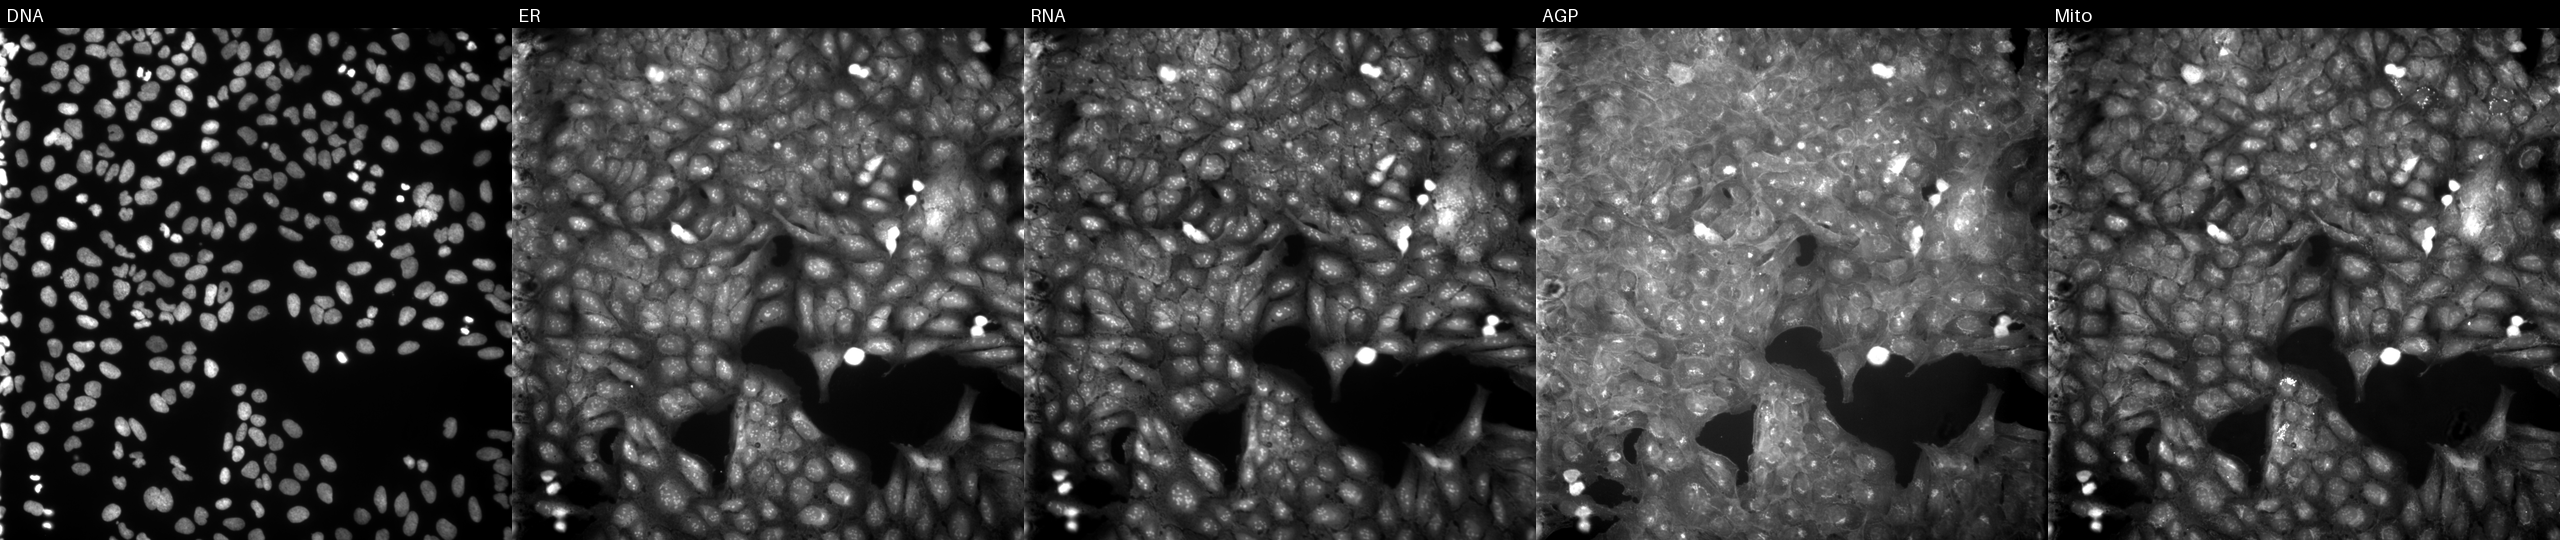
JUMP Cell Painting — COMPOUND plate. U2OS cells treated with a small-molecule compound (JUMP id JCP2022_087423). Channels (left→right): Hoechst 33342, concanavalin A, SYTO 14, phalloidin and WGA, MitoTracker. Source 9, plate GR00003381, well B27.